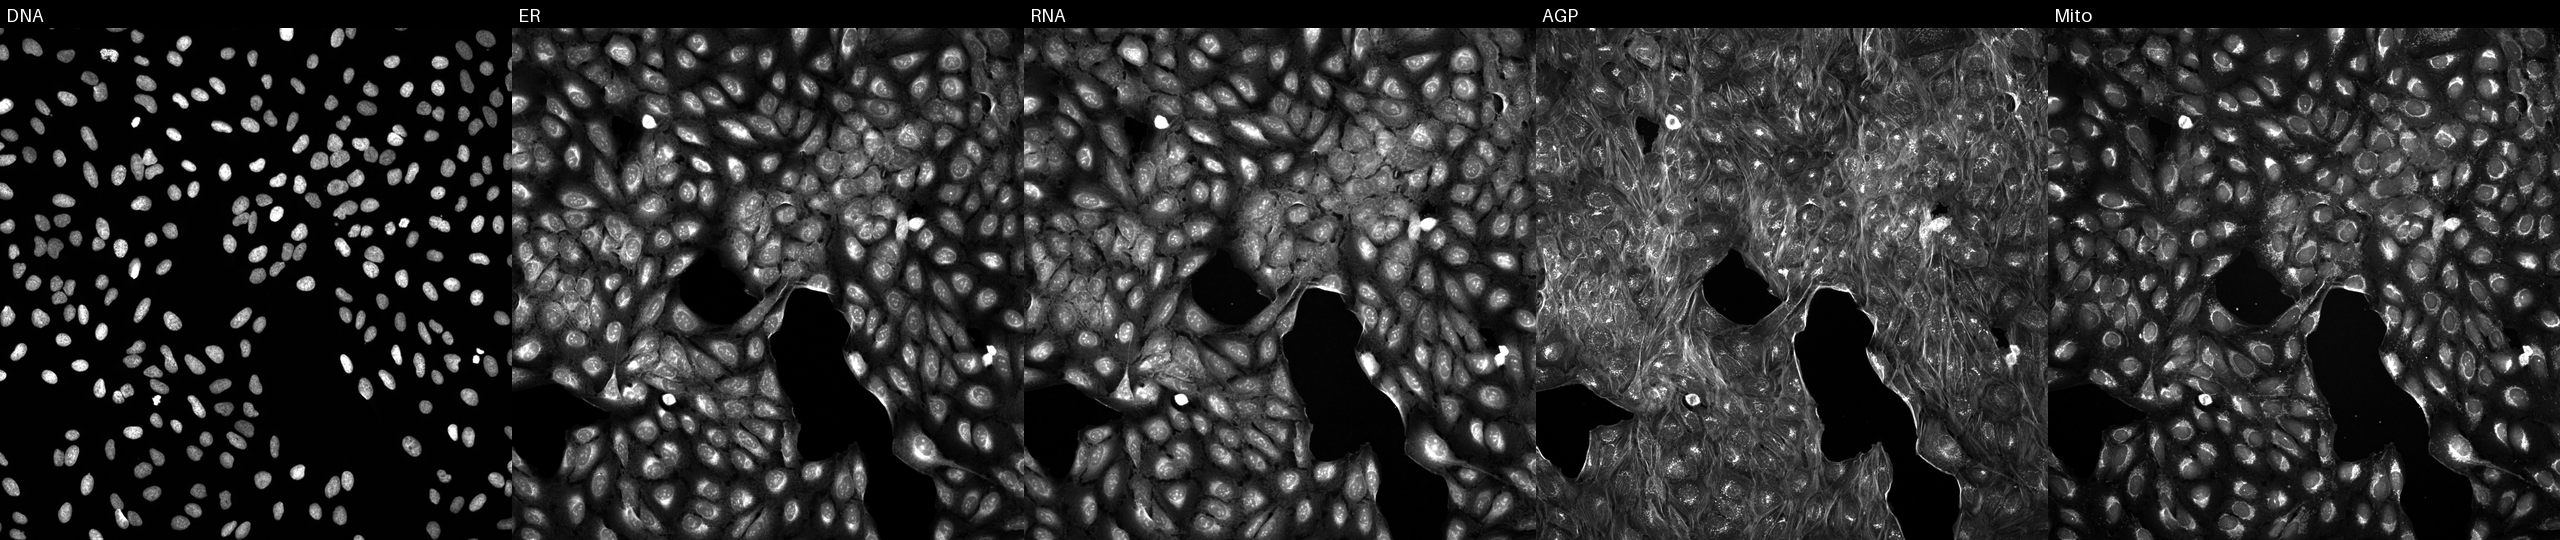
Channels (left→right): DNA (nuclei); ER (endoplasmic reticulum); RNA (nucleoli and cytoplasmic RNA); AGP (actin cytoskeleton, Golgi, and plasma membrane); Mito (mitochondria). U2OS osteosarcoma cells exposed to a small-molecule compound. Cell Painting assay, JUMP-CP dataset.